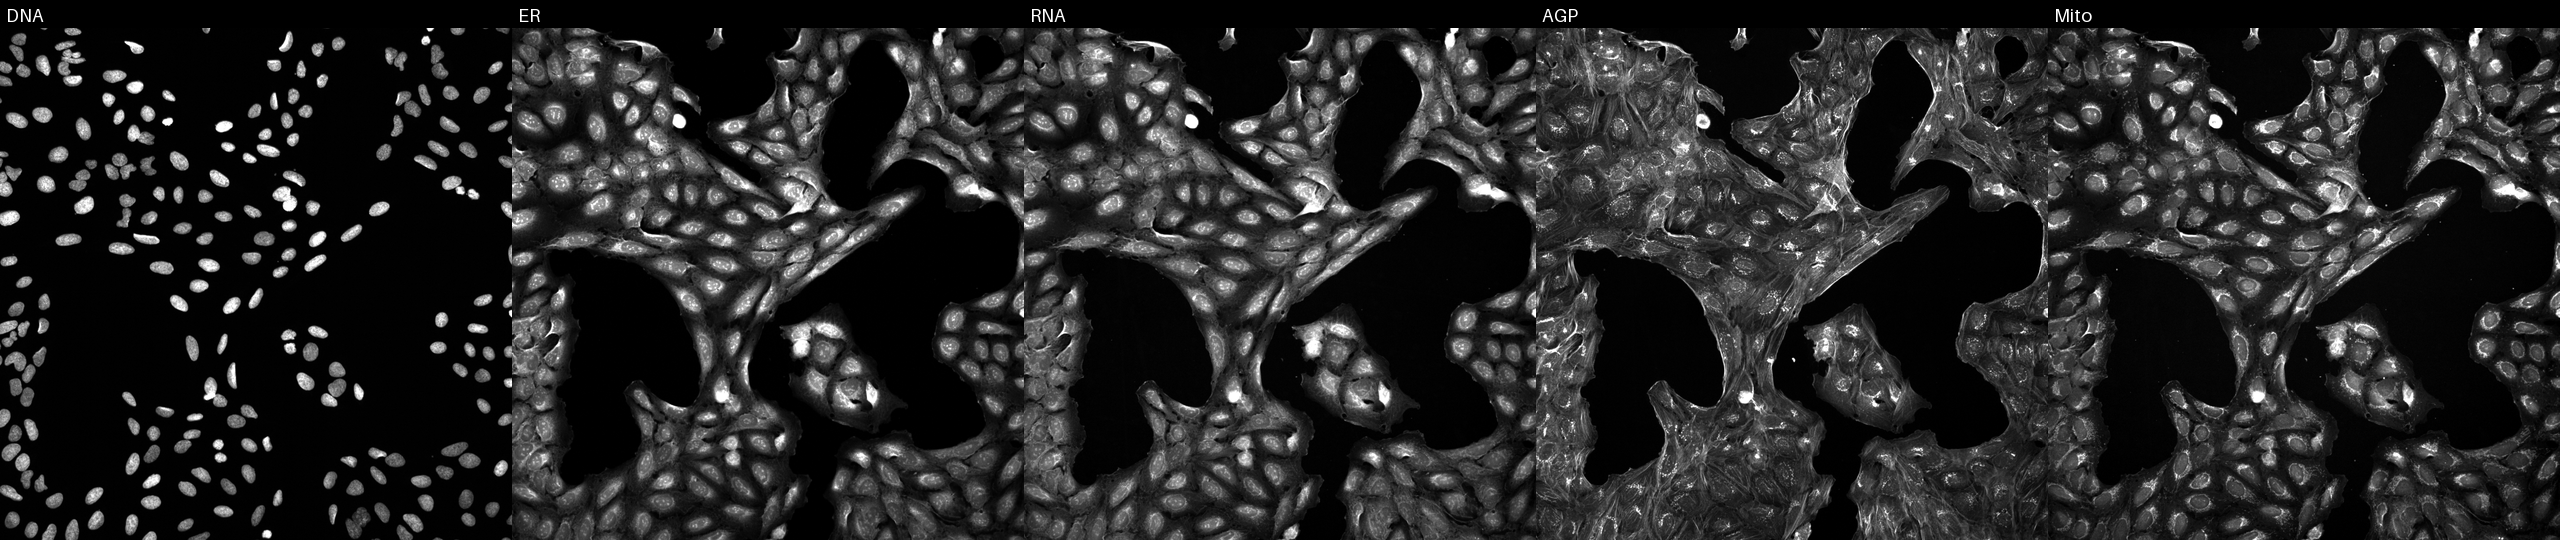
High-content fluorescence microscopy (Cell Painting). Cell line: U2OS. Perturbation: treated with dexamethasone (positive-control compound) (JUMP id JCP2022_025848). From left to right: DNA, ER, RNA, AGP, and Mito.